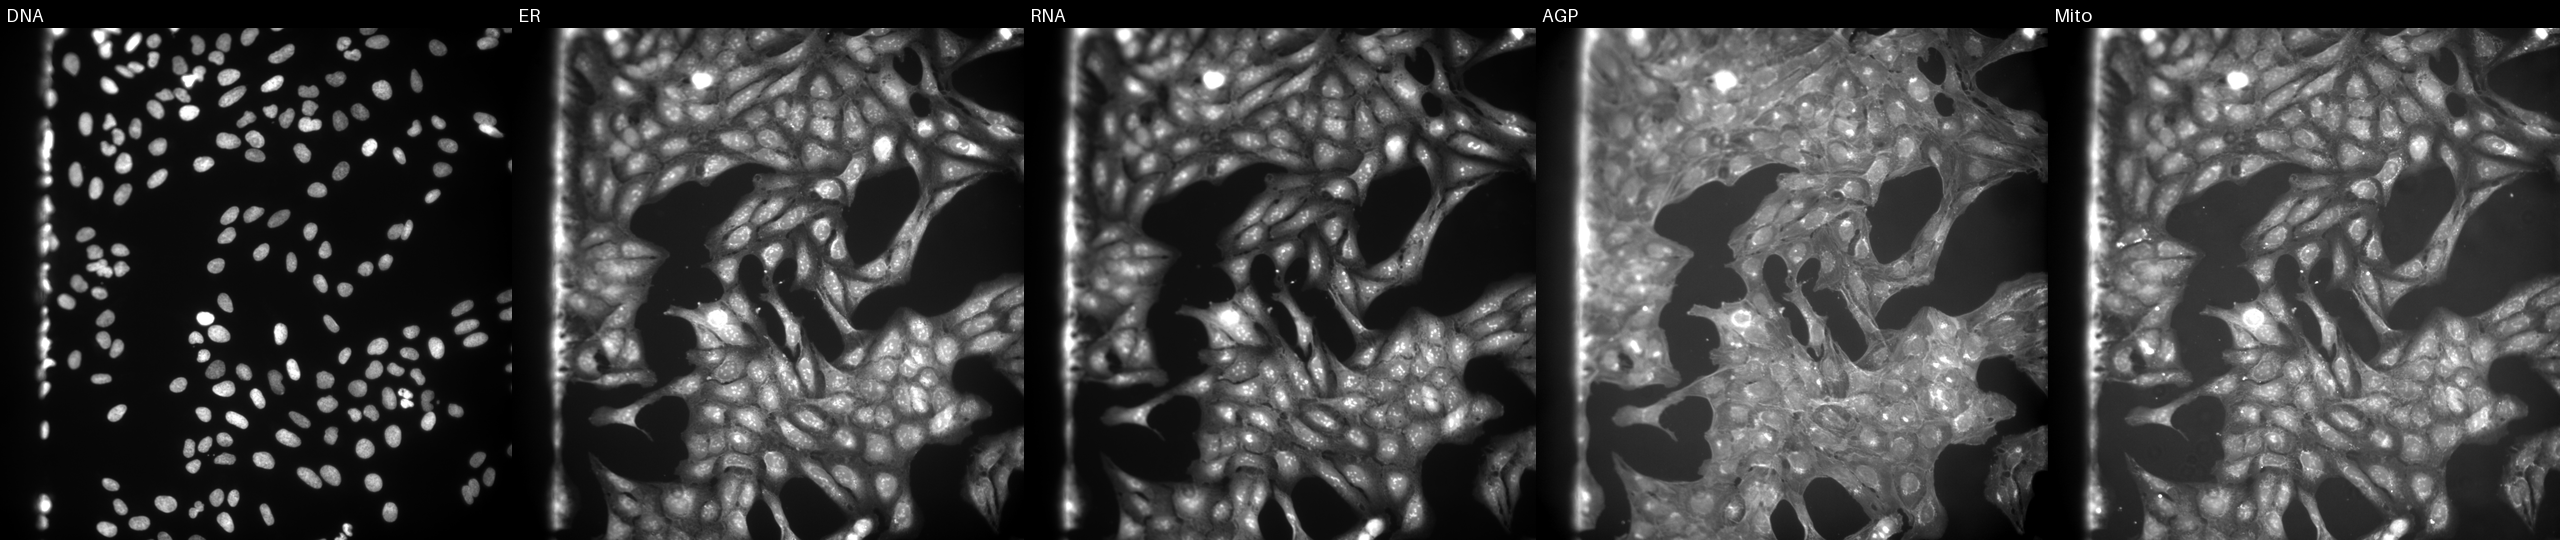
U2OS cells, Cell Painting assay, exposed to the positive-control compound aloxistatin (JUMP id JCP2022_085227). Channels (left→right): Hoechst 33342, concanavalin A, SYTO 14, phalloidin and WGA, MitoTracker. Each panel is percentile-stretched 16-bit fluorescence.